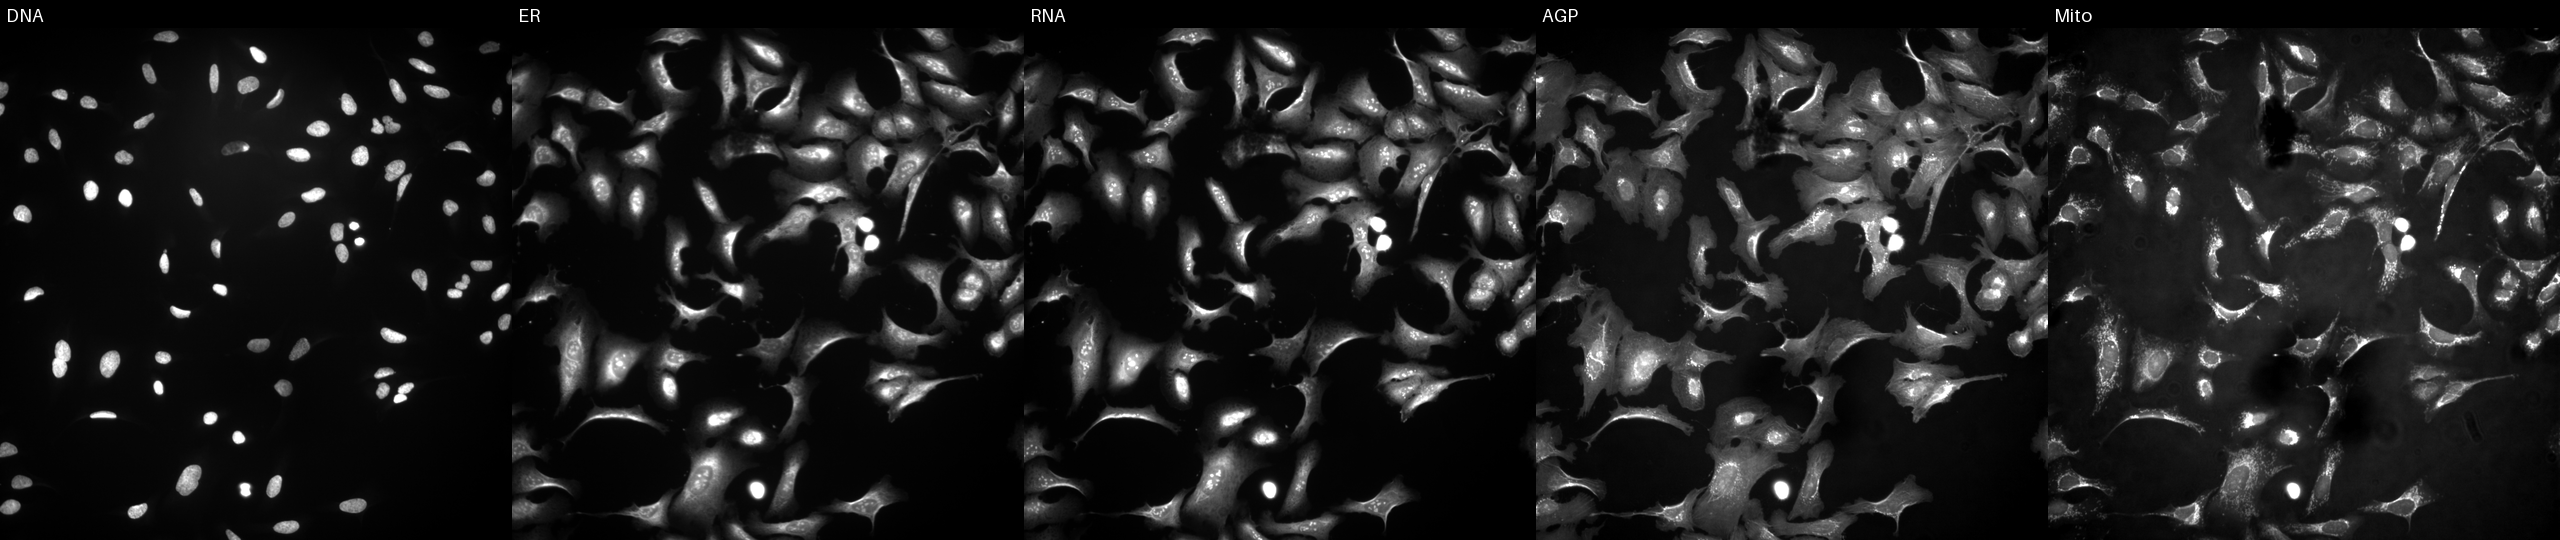
High-content fluorescence microscopy (Cell Painting). Cell line: U2OS. Perturbation: with FUCA1 overexpressed (ORF) (JUMP id JCP2022_910094). Panels show, left to right, DNA (nuclei); ER (endoplasmic reticulum); RNA (nucleoli and cytoplasmic RNA); AGP (actin cytoskeleton, Golgi, and plasma membrane); Mito (mitochondria). Source 4, plate BR00124790, well L01.